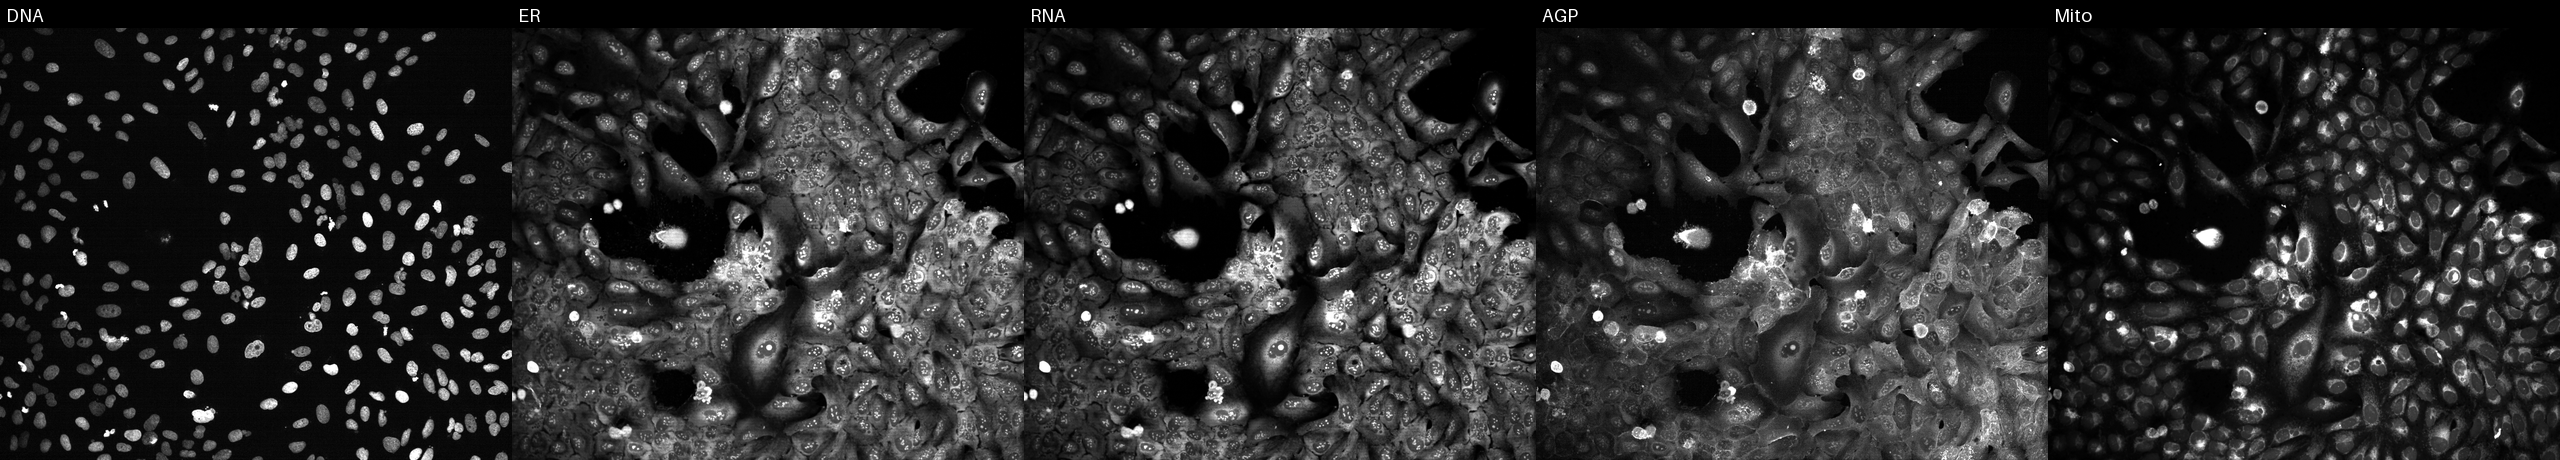
Five-channel Cell Painting image of U2OS cells with GGCX knocked out by CRISPR (JUMP id JCP2022_802680). From left to right: DNA (nuclei); ER (endoplasmic reticulum); RNA (nucleoli and cytoplasmic RNA); AGP (actin cytoskeleton, Golgi, and plasma membrane); Mito (mitochondria).